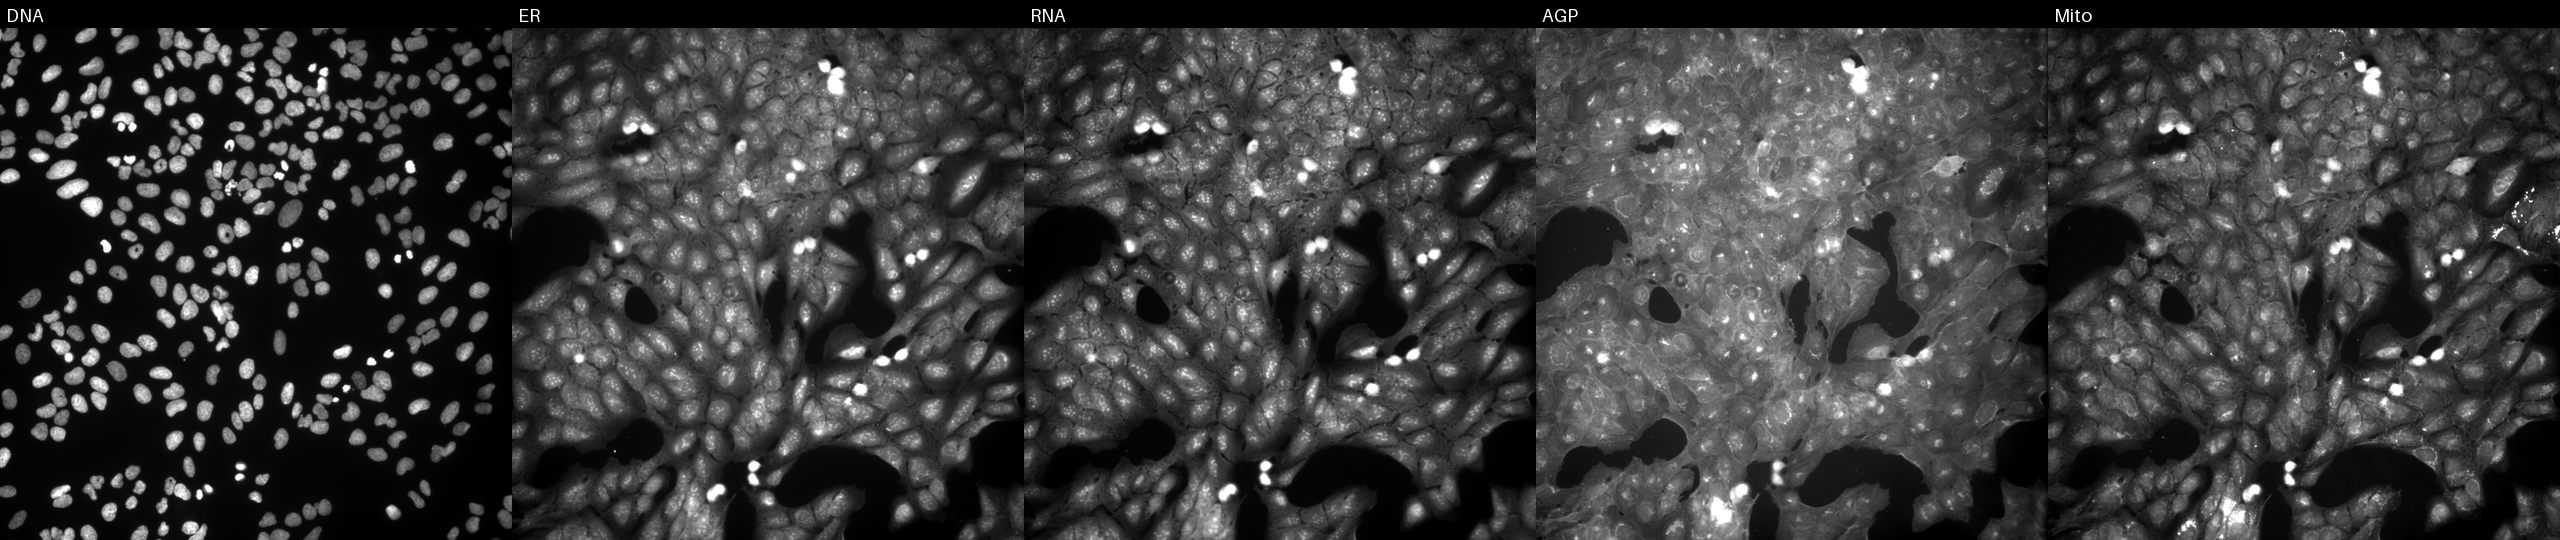
Five-channel Cell Painting image of U2OS cells perturbed with a small-molecule compound (InChIKey YDENJWGVACIEBL-UHFFFAOYSA-N) (JUMP id JCP2022_107699). Channels (left→right): DNA, ER, RNA, AGP, and Mito.